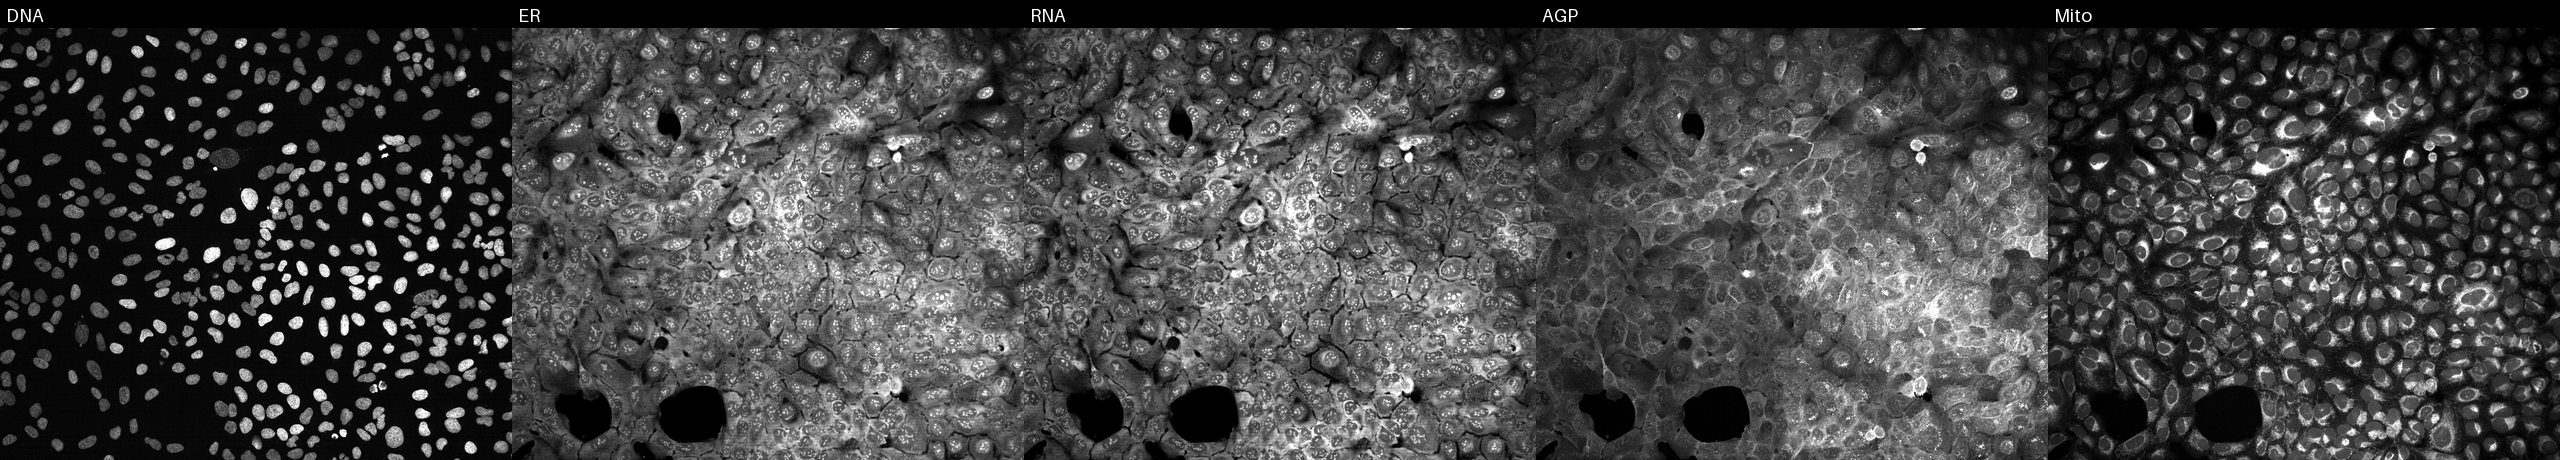
Five-channel Cell Painting image of U2OS cells with a non-targeting CRISPR guide (negative control). The five panels, left to right, show DNA, ER, RNA, AGP, and Mito.